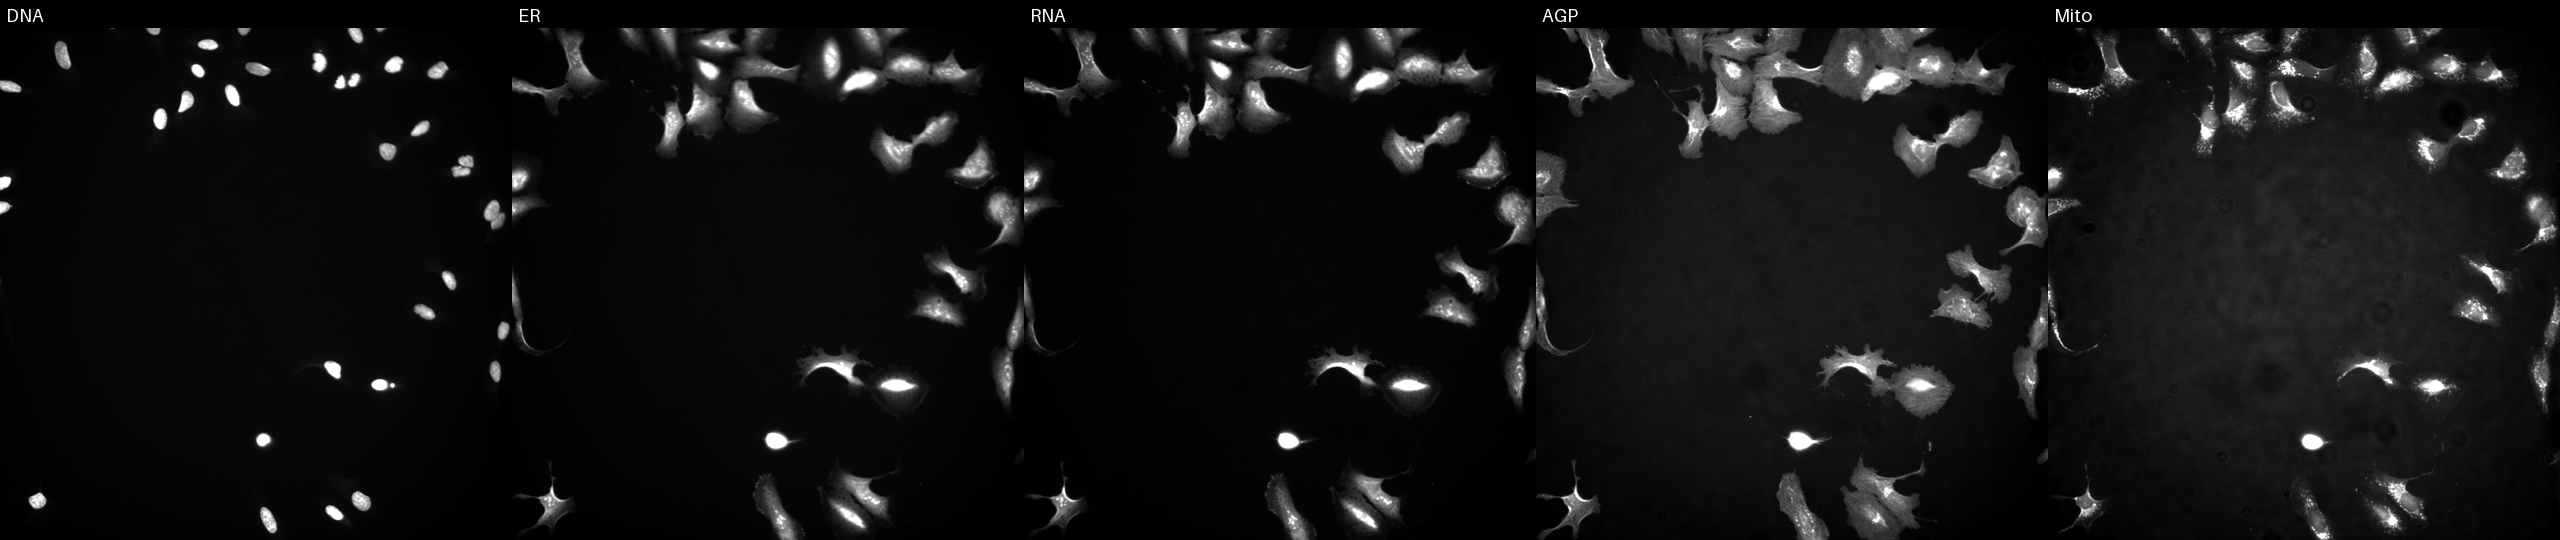
The five panels, left to right, show Hoechst 33342, concanavalin A, SYTO 14, phalloidin and WGA, MitoTracker. U2OS osteosarcoma cells transduced with an ORF construct for SIRT4. Cell Painting assay, JUMP-CP dataset. Source 4, plate BR00117035, well H16.